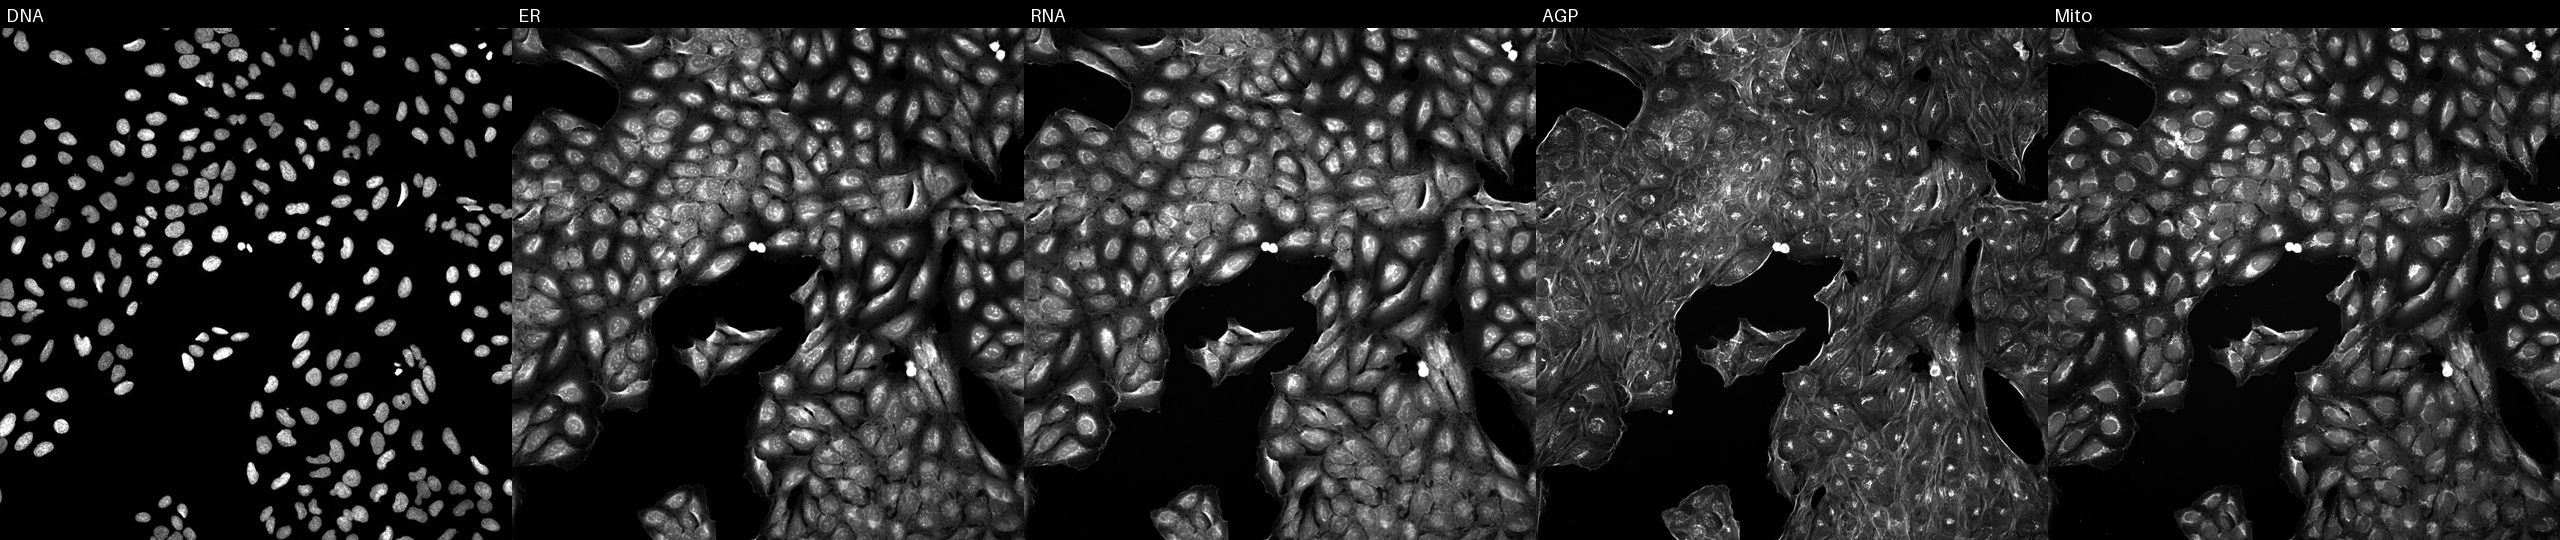
JUMP Cell Painting — COMPOUND plate. U2OS cells perturbed with a small-molecule compound (InChIKey UIZKDSHCVHNTIL-UHFFFAOYSA-N). The five panels, left to right, show Hoechst 33342, concanavalin A, SYTO 14, phalloidin and WGA, MitoTracker.